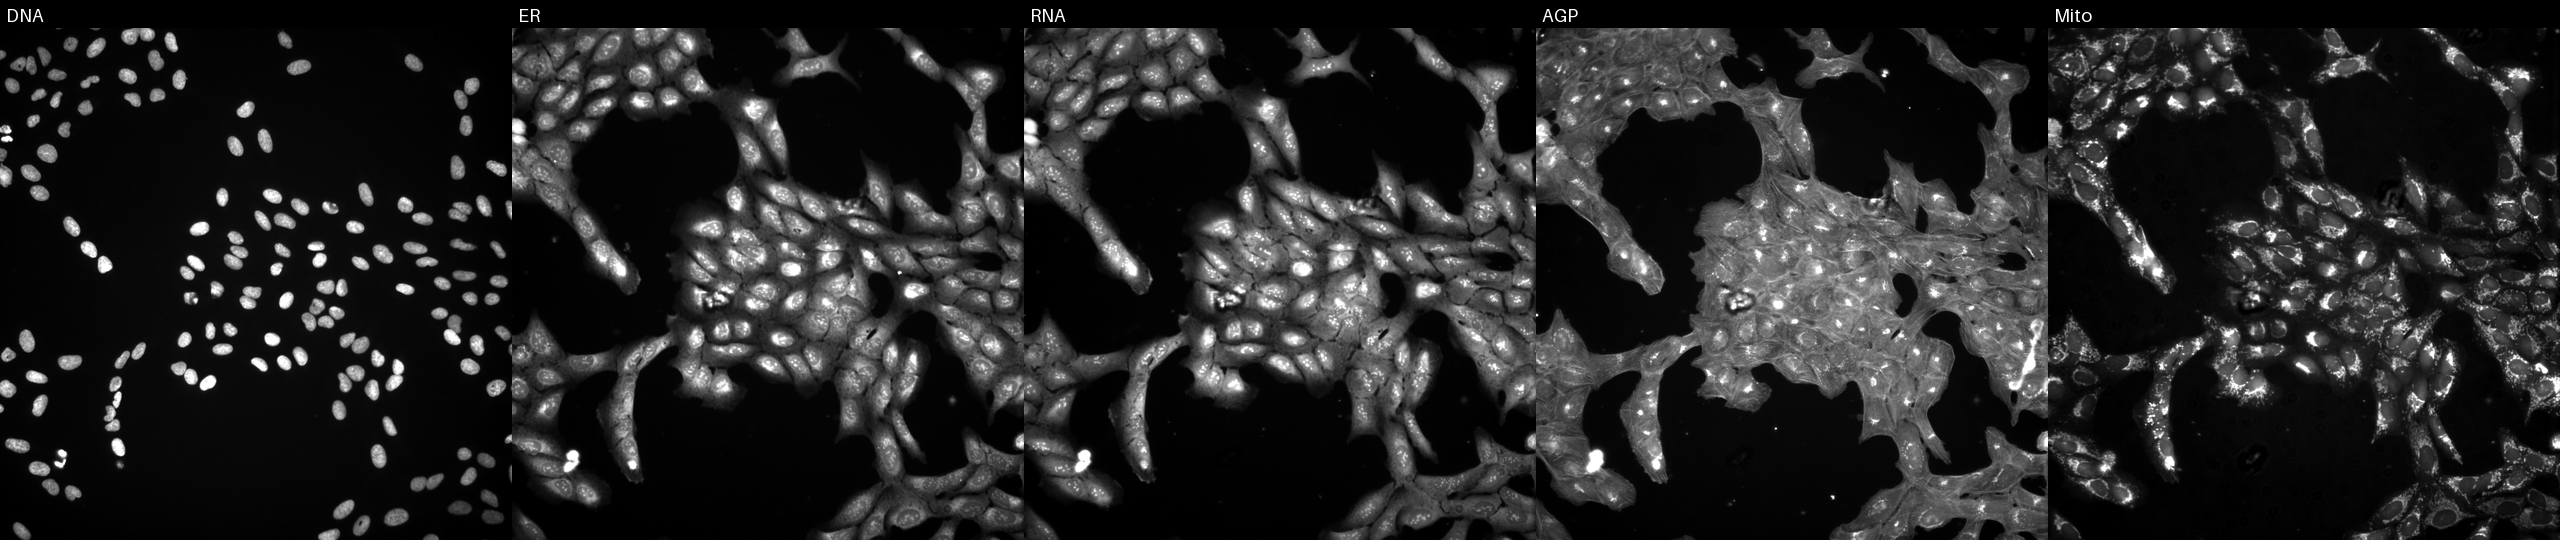
High-content fluorescence microscopy (Cell Painting). Cell line: U2OS. Perturbation: exposed to DMSO alone as a negative control (JUMP id JCP2022_033924). The five panels, left to right, show DNA, ER, RNA, AGP, and Mito. Source 3, plate BR5867a3, well B02.